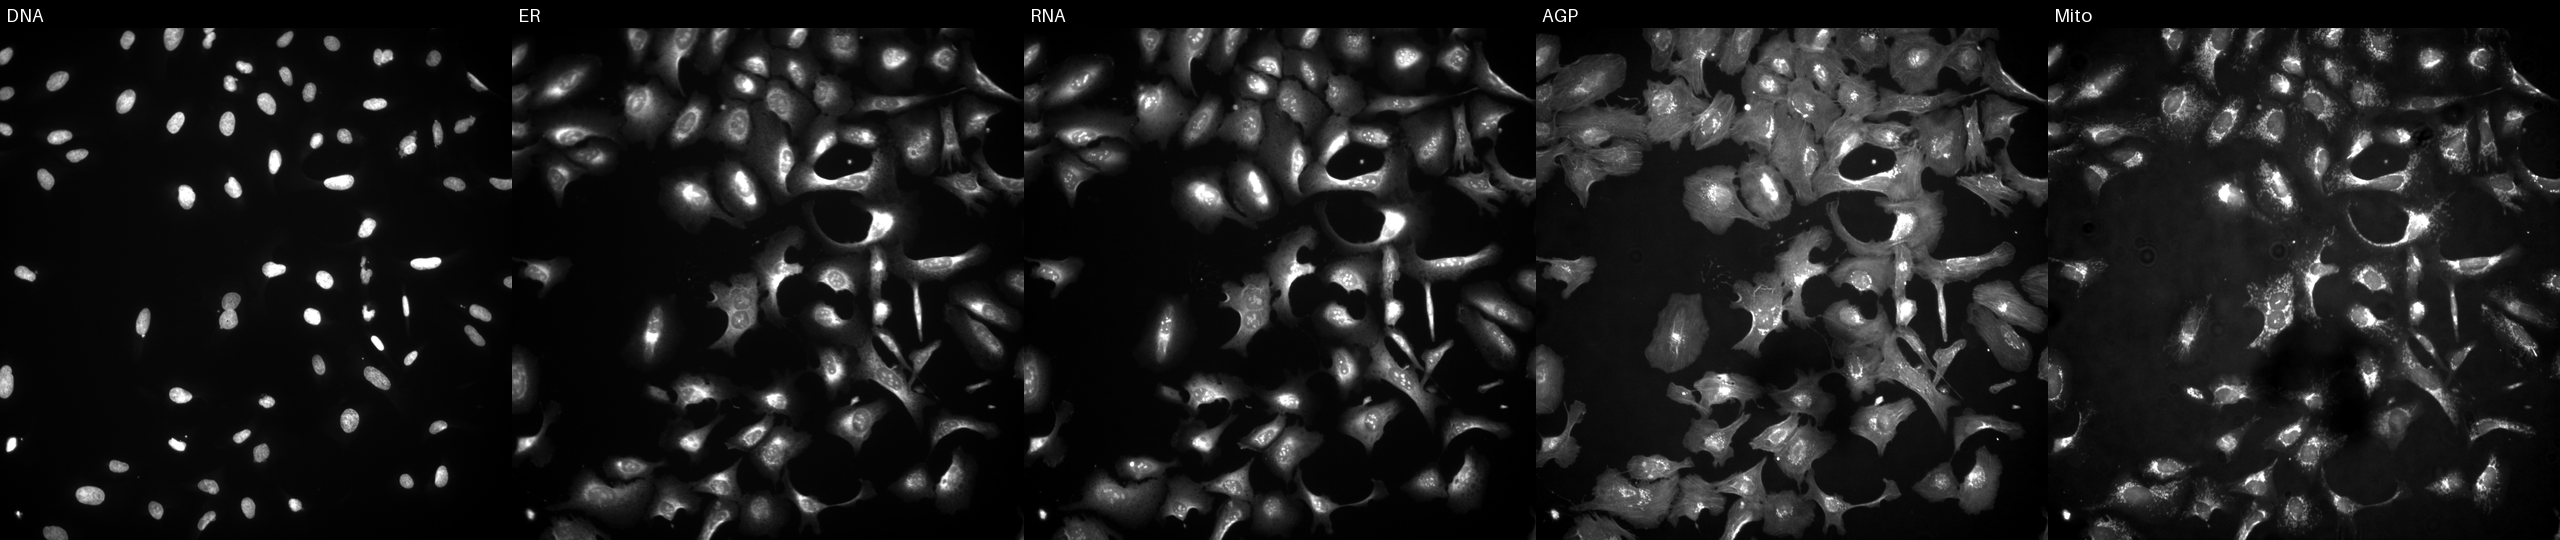
This image strip shows the five Cell Painting channels for a single field of U2OS cells treated with TC-S-7004 (positive-control compound) (JUMP id JCP2022_012818). Panels show, left to right, DNA, ER, RNA, AGP, and Mito.